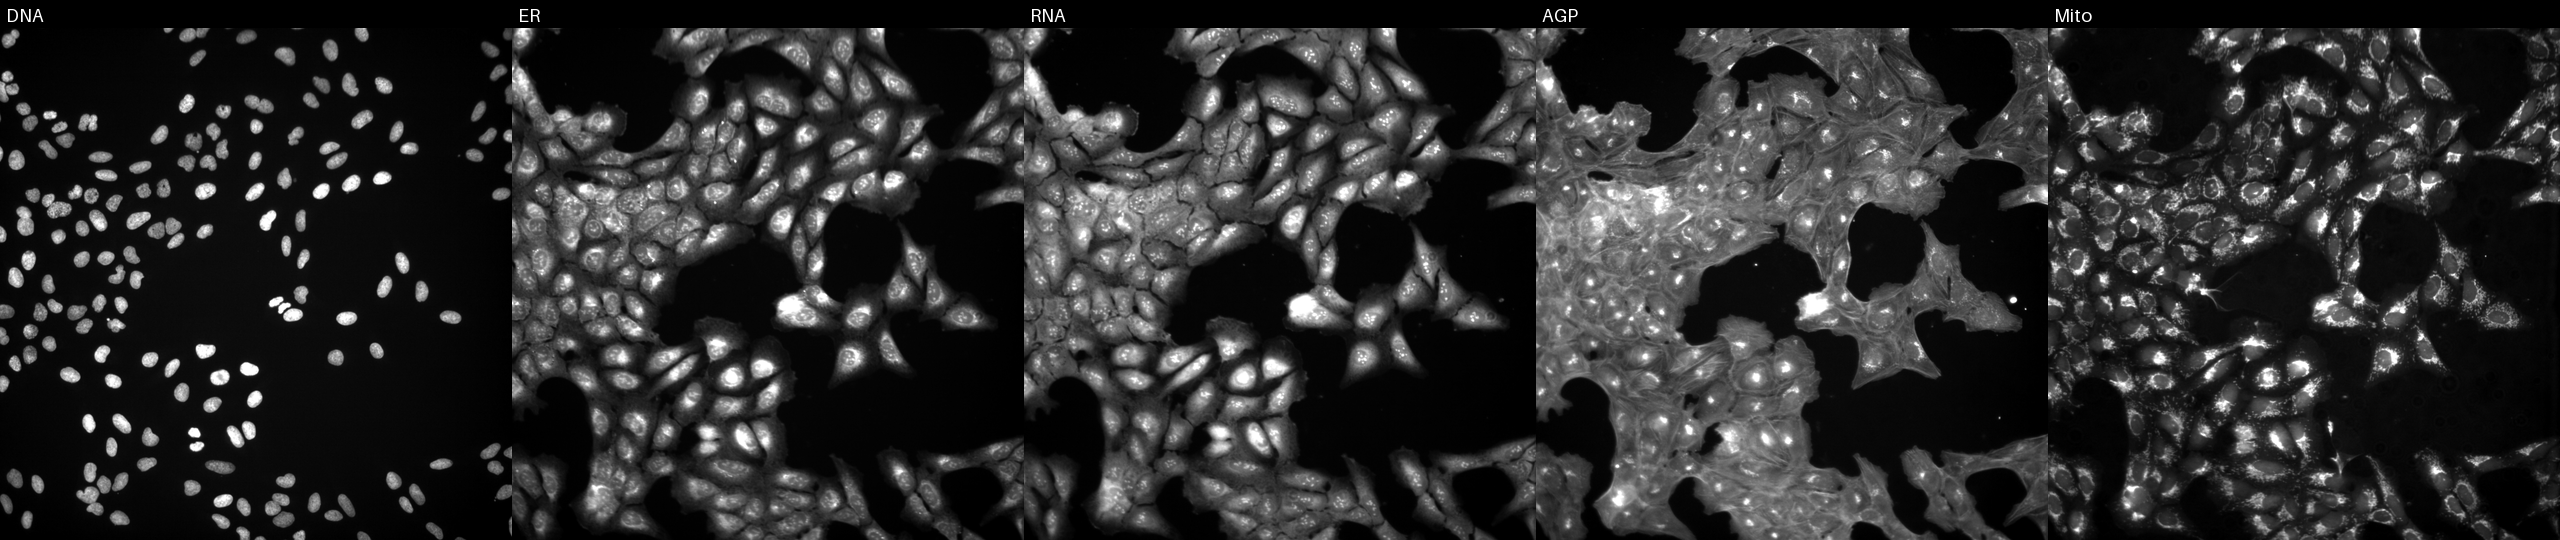
U2OS cells, Cell Painting assay, perturbed with a small-molecule compound. Channels (left→right): Hoechst 33342, concanavalin A, SYTO 14, phalloidin and WGA, MitoTracker. Each panel is percentile-stretched 16-bit fluorescence. Source 3, plate BR5867b3, well A12.